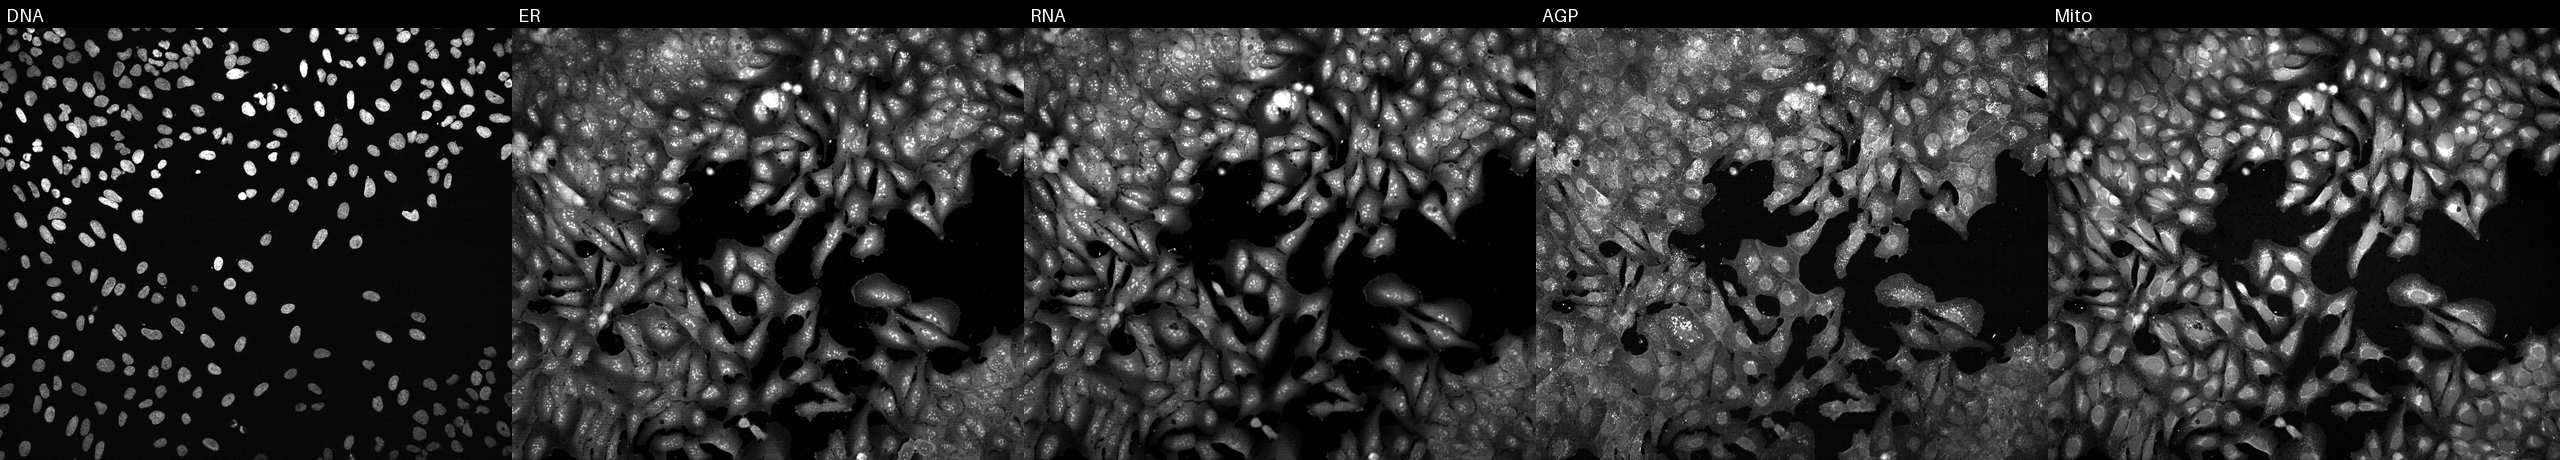
U2OS cells, Cell Painting assay, with RSC1A1 knocked out by CRISPR (JUMP id JCP2022_806134). The five panels, left to right, show DNA (nuclei); ER (endoplasmic reticulum); RNA (nucleoli and cytoplasmic RNA); AGP (actin cytoskeleton, Golgi, and plasma membrane); Mito (mitochondria). Each panel is percentile-stretched 16-bit fluorescence.